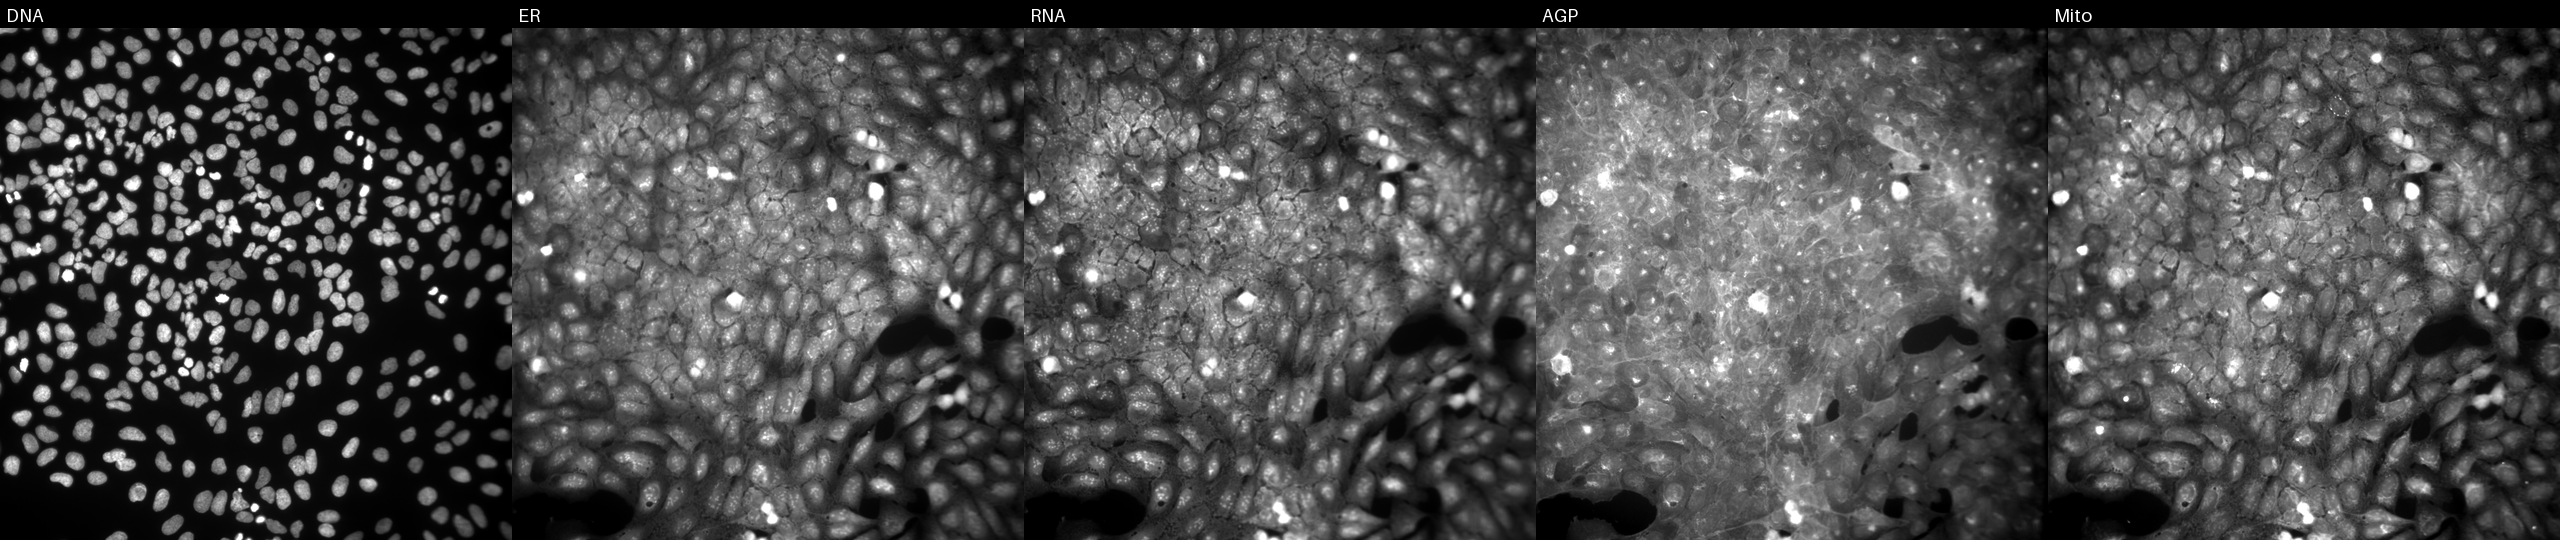
Five-channel Cell Painting image of U2OS cells treated with DMSO vehicle only (negative control) (JUMP id JCP2022_033924). The five panels, left to right, show DNA (nuclei); ER (endoplasmic reticulum); RNA (nucleoli and cytoplasmic RNA); AGP (actin cytoskeleton, Golgi, and plasma membrane); Mito (mitochondria). Source 9, plate GR00003382, well T47.